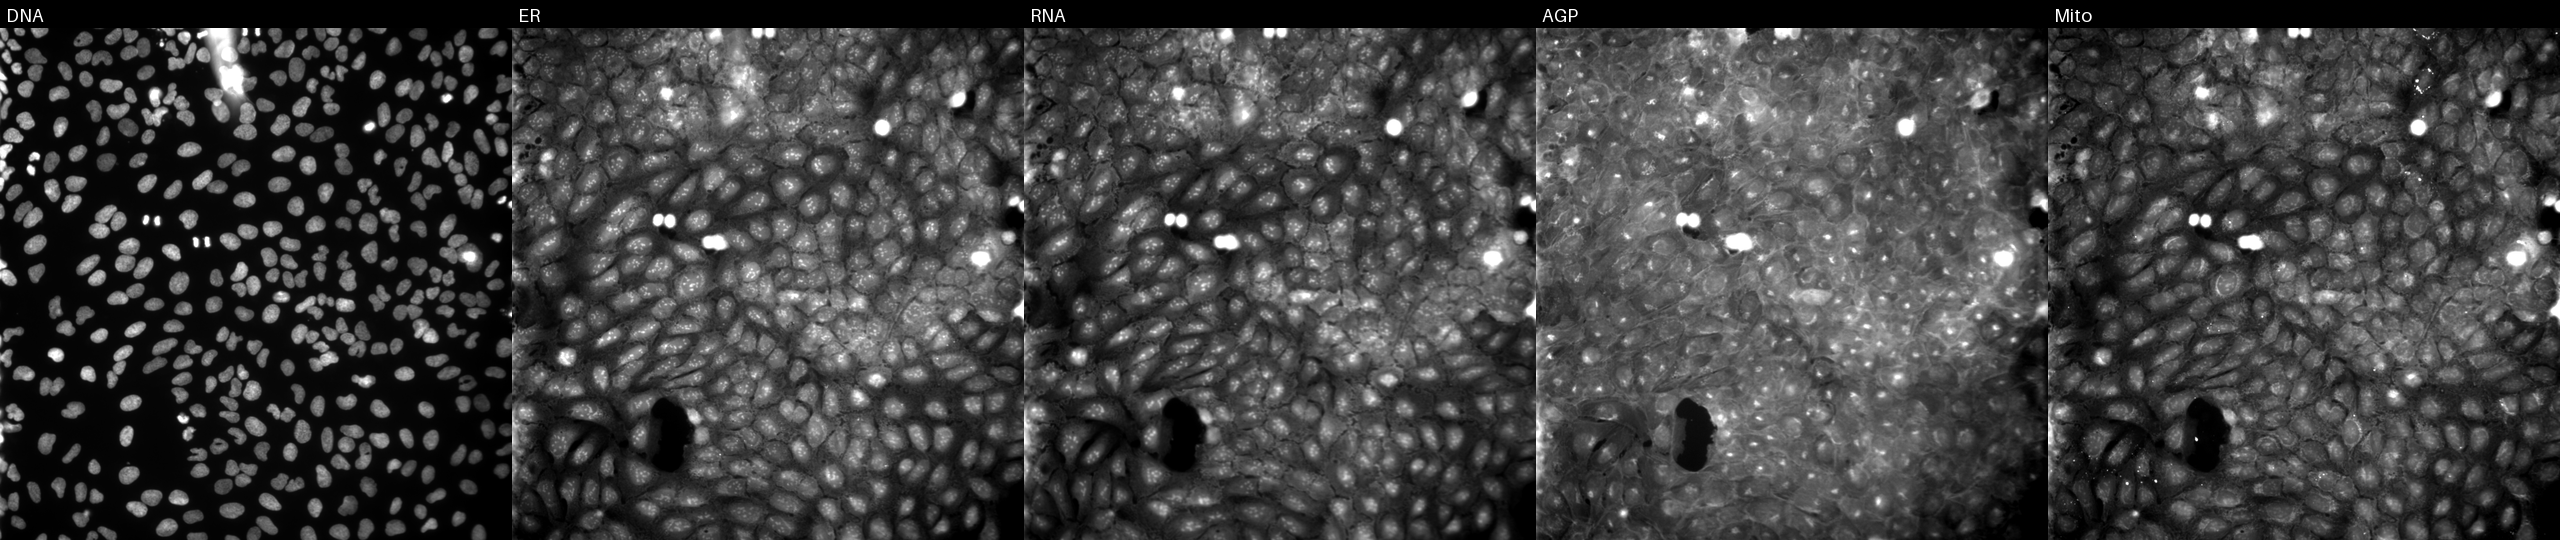
JUMP Cell Painting — COMPOUND plate. U2OS cells perturbed with a small-molecule compound (InChIKey WEBULUVFDZSBFP-UHFFFAOYSA-N). Panels show, left to right, DNA (nuclei); ER (endoplasmic reticulum); RNA (nucleoli and cytoplasmic RNA); AGP (actin cytoskeleton, Golgi, and plasma membrane); Mito (mitochondria).